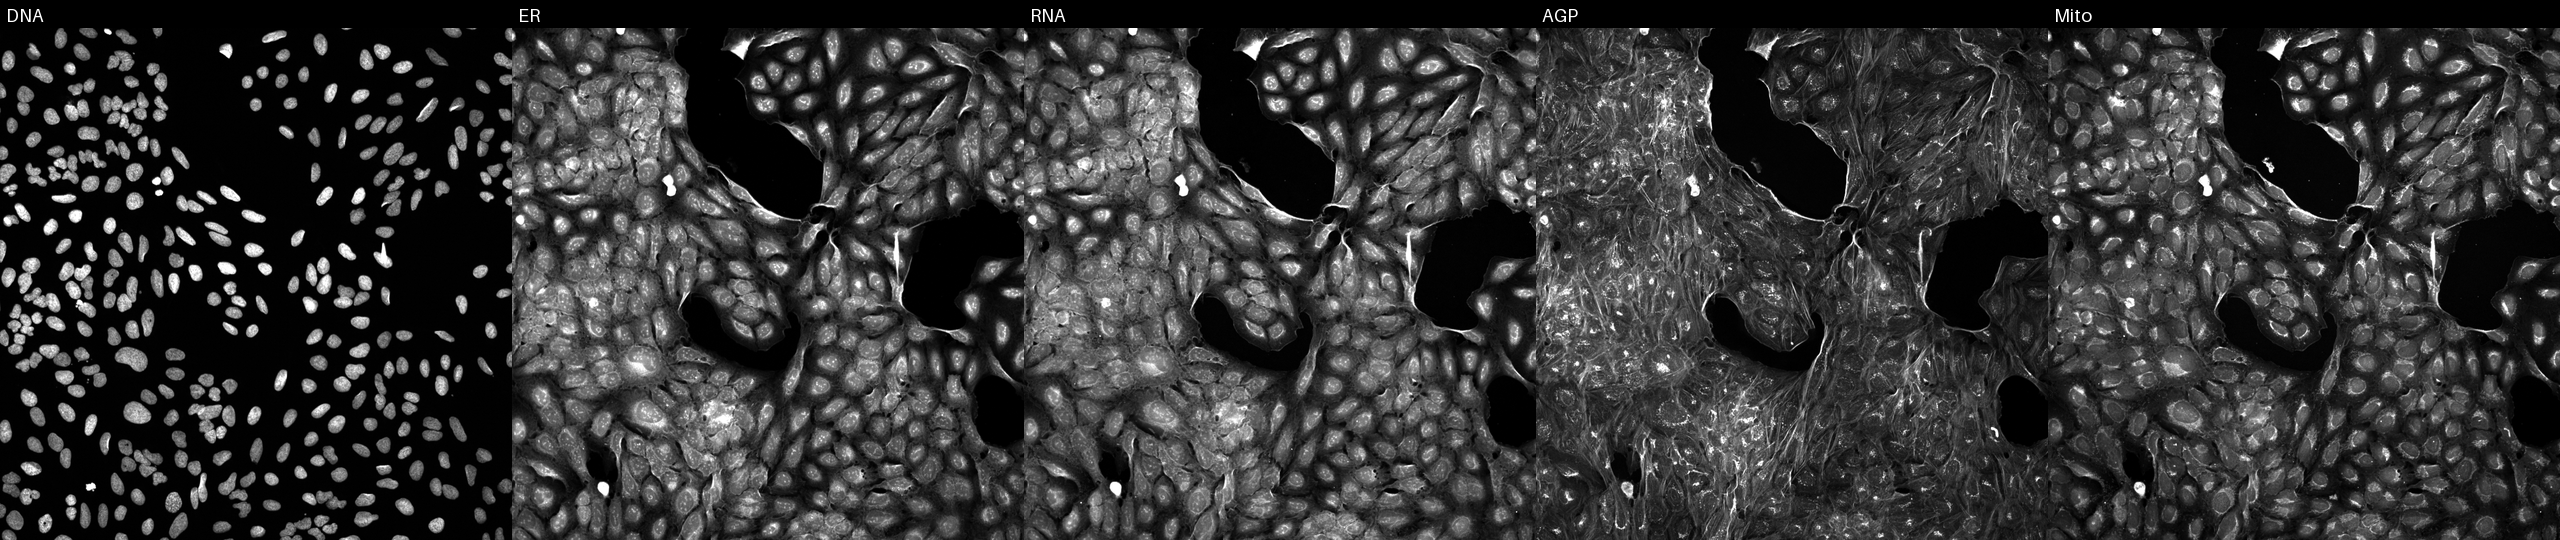
From left to right: DNA, ER, RNA, AGP, and Mito. U2OS osteosarcoma cells treated with a small-molecule compound (InChIKey FDBHUTVHSCAKMR-UHFFFAOYSA-N) [SMILES: CC(C)C(=O)N1CCC(O)(c2ccccc2)C(N(C)C)C1] (JUMP id JCP2022_019860). Cell Painting assay, JUMP-CP dataset.